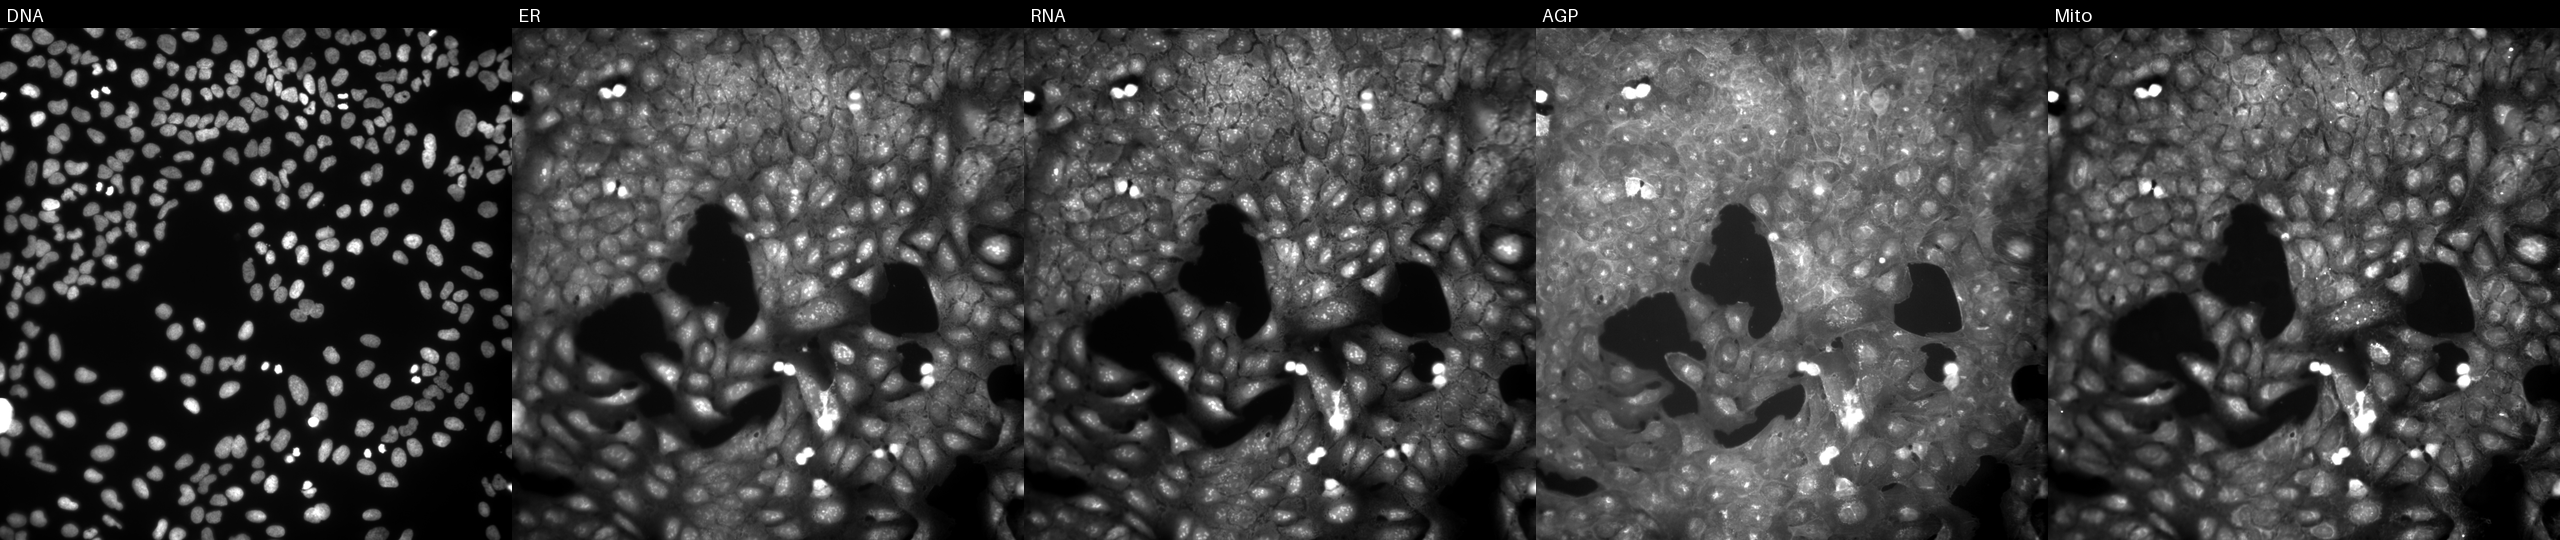
Five-channel Cell Painting image of U2OS cells perturbed with a small-molecule compound (InChIKey IPISOPXEPMDQBE-UHFFFAOYSA-N) [SMILES: CCN(CC)S(=O)(=O)c1ccc(C(=O)N=c2[nH]nc(C(C)C)s2)cc1]. From left to right: DNA (nuclei); ER (endoplasmic reticulum); RNA (nucleoli and cytoplasmic RNA); AGP (actin cytoskeleton, Golgi, and plasma membrane); Mito (mitochondria). Source 9, plate GR00003382, well E43.